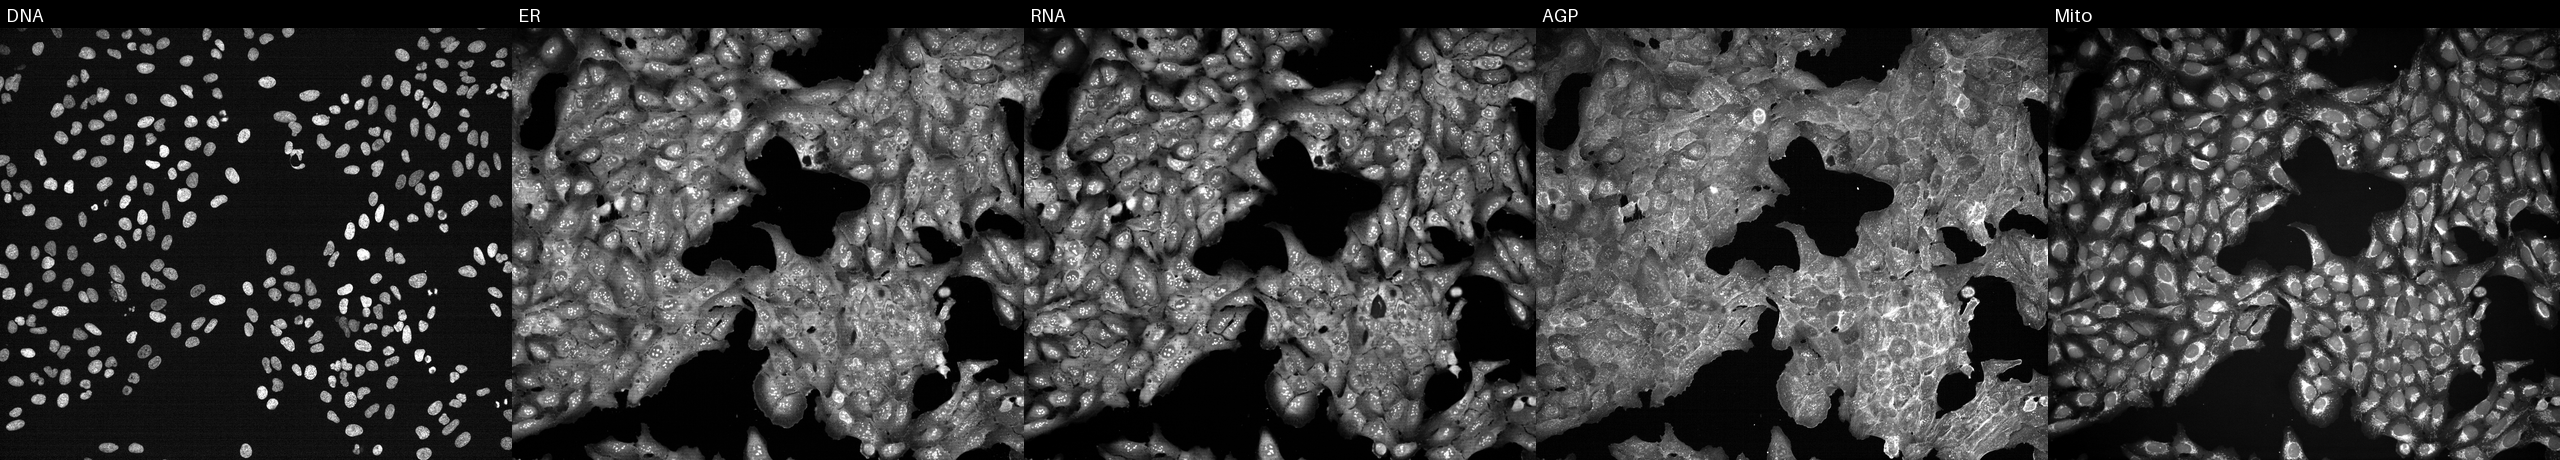
JUMP Cell Painting — TARGET2 plate. U2OS cells treated with a small-molecule compound (InChIKey CXUCKELNYMZTRT-UHFFFAOYSA-N) (JUMP id JCP2022_014114). Panels show, left to right, DNA (nuclei); ER (endoplasmic reticulum); RNA (nucleoli and cytoplasmic RNA); AGP (actin cytoskeleton, Golgi, and plasma membrane); Mito (mitochondria).